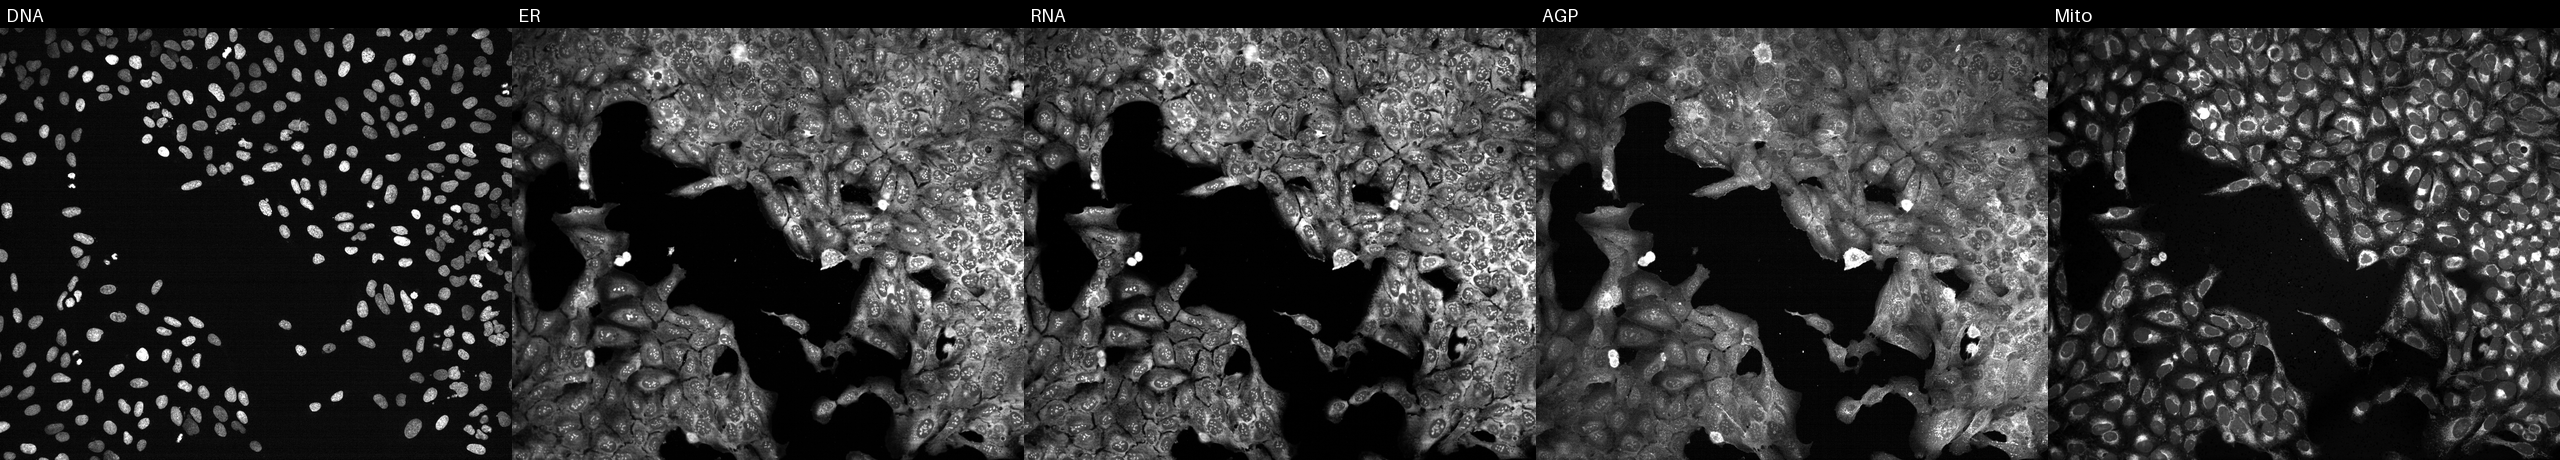
High-content fluorescence microscopy (Cell Painting). Cell line: U2OS. Perturbation: CRISPR-edited to disrupt TOP3A. From left to right: DNA, ER, RNA, AGP, and Mito.